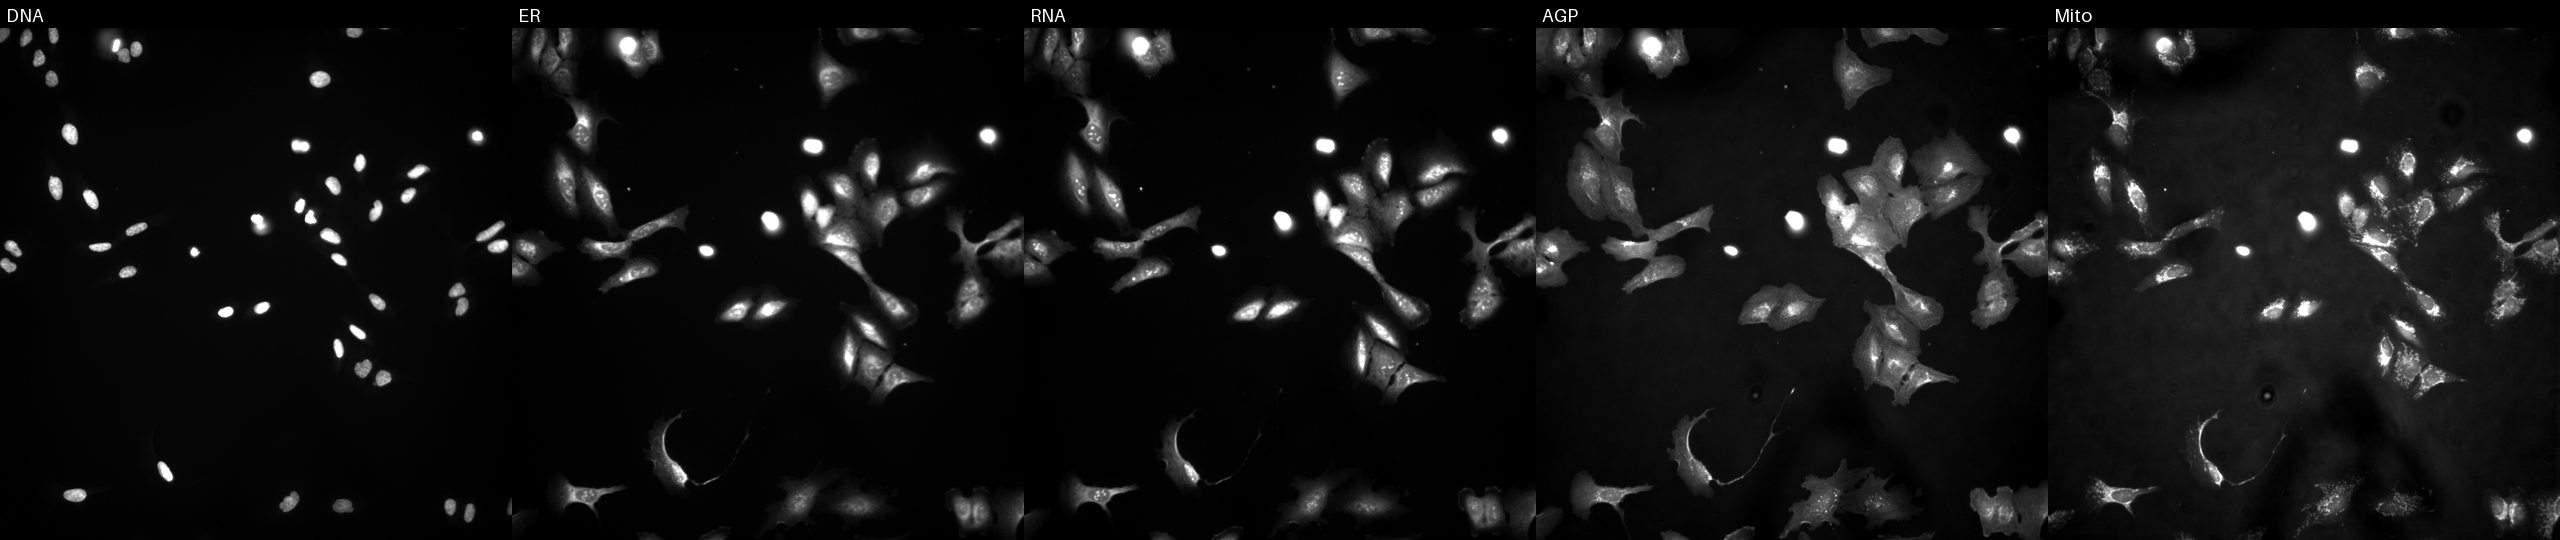
Five-channel Cell Painting image of U2OS cells with RFC5 overexpressed (ORF) (JUMP id JCP2022_901304). From left to right: DNA (nuclei); ER (endoplasmic reticulum); RNA (nucleoli and cytoplasmic RNA); AGP (actin cytoskeleton, Golgi, and plasma membrane); Mito (mitochondria).